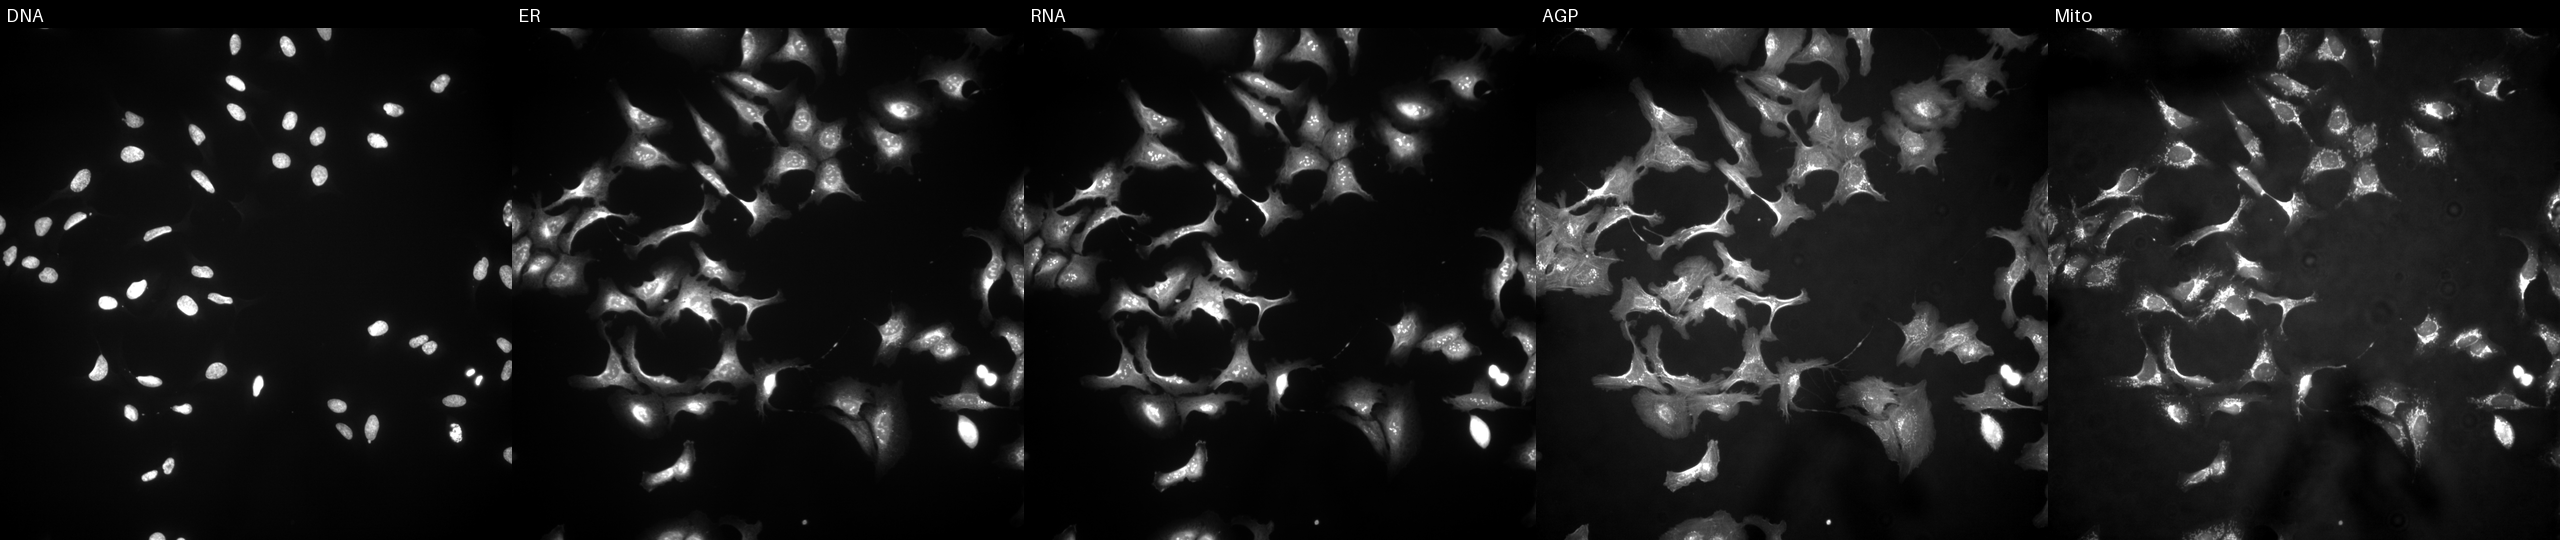
This image strip shows the five Cell Painting channels for a single field of U2OS cells overexpressing ZNF566 via ORF transduction. Panels show, left to right, DNA (nuclei); ER (endoplasmic reticulum); RNA (nucleoli and cytoplasmic RNA); AGP (actin cytoskeleton, Golgi, and plasma membrane); Mito (mitochondria).